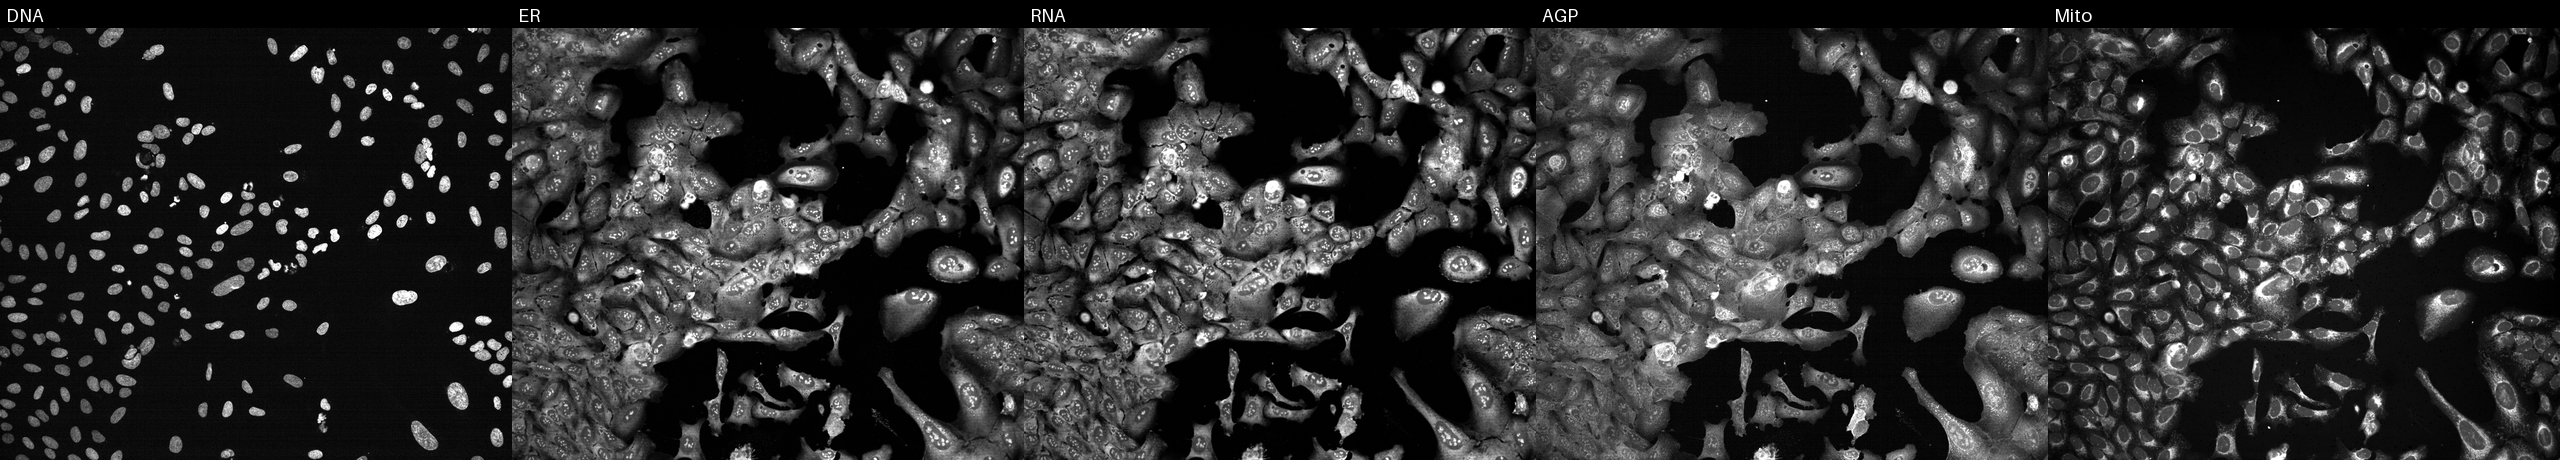
Five-channel Cell Painting image of U2OS cells following CRISPR knockout of EFTUD2 (JUMP id JCP2022_802024). The five panels, left to right, show DNA (nuclei); ER (endoplasmic reticulum); RNA (nucleoli and cytoplasmic RNA); AGP (actin cytoskeleton, Golgi, and plasma membrane); Mito (mitochondria).